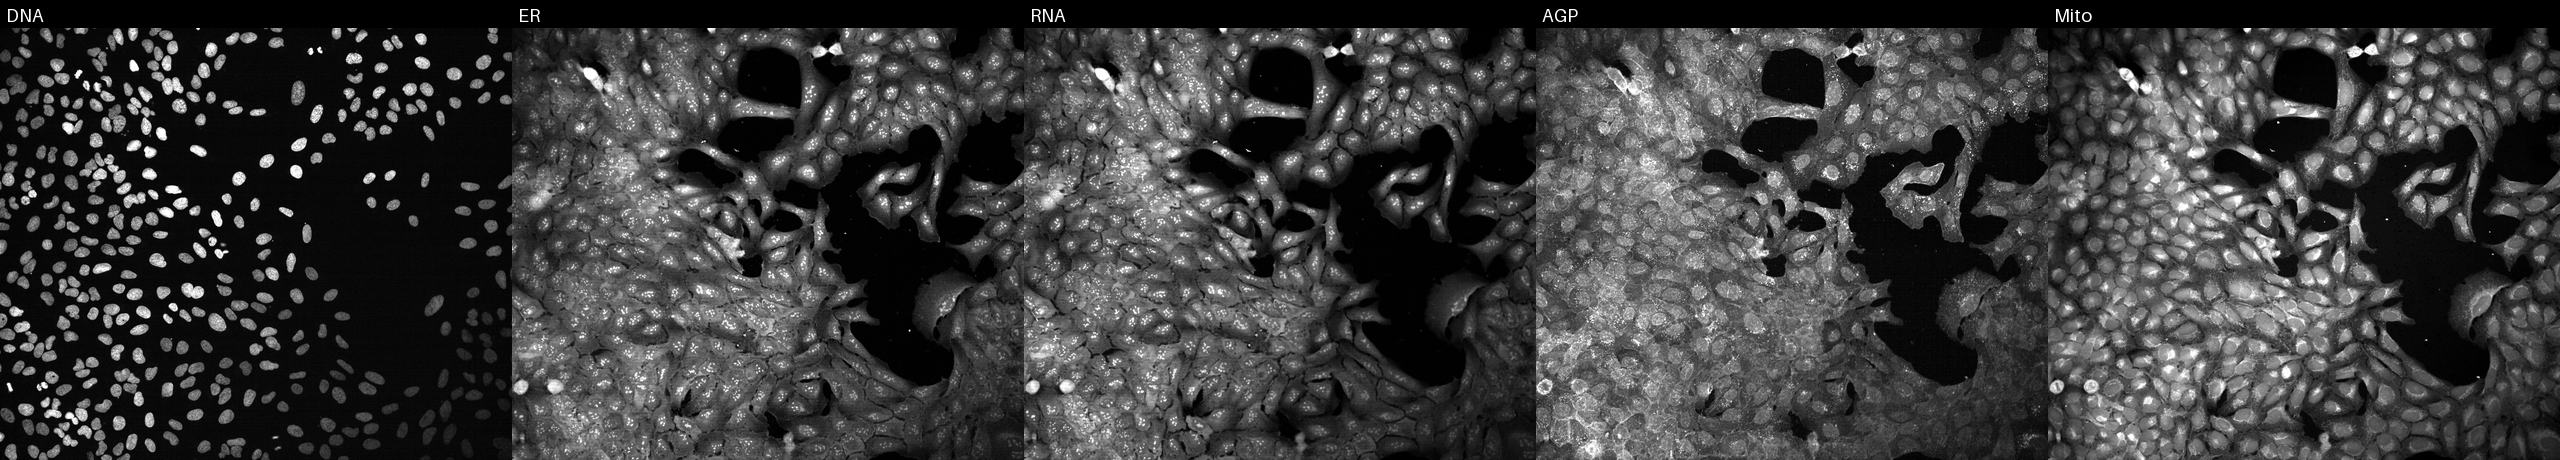
From left to right: Hoechst 33342, concanavalin A, SYTO 14, phalloidin and WGA, MitoTracker. U2OS osteosarcoma cells with a non-targeting CRISPR guide (negative control). Cell Painting assay, JUMP-CP dataset.